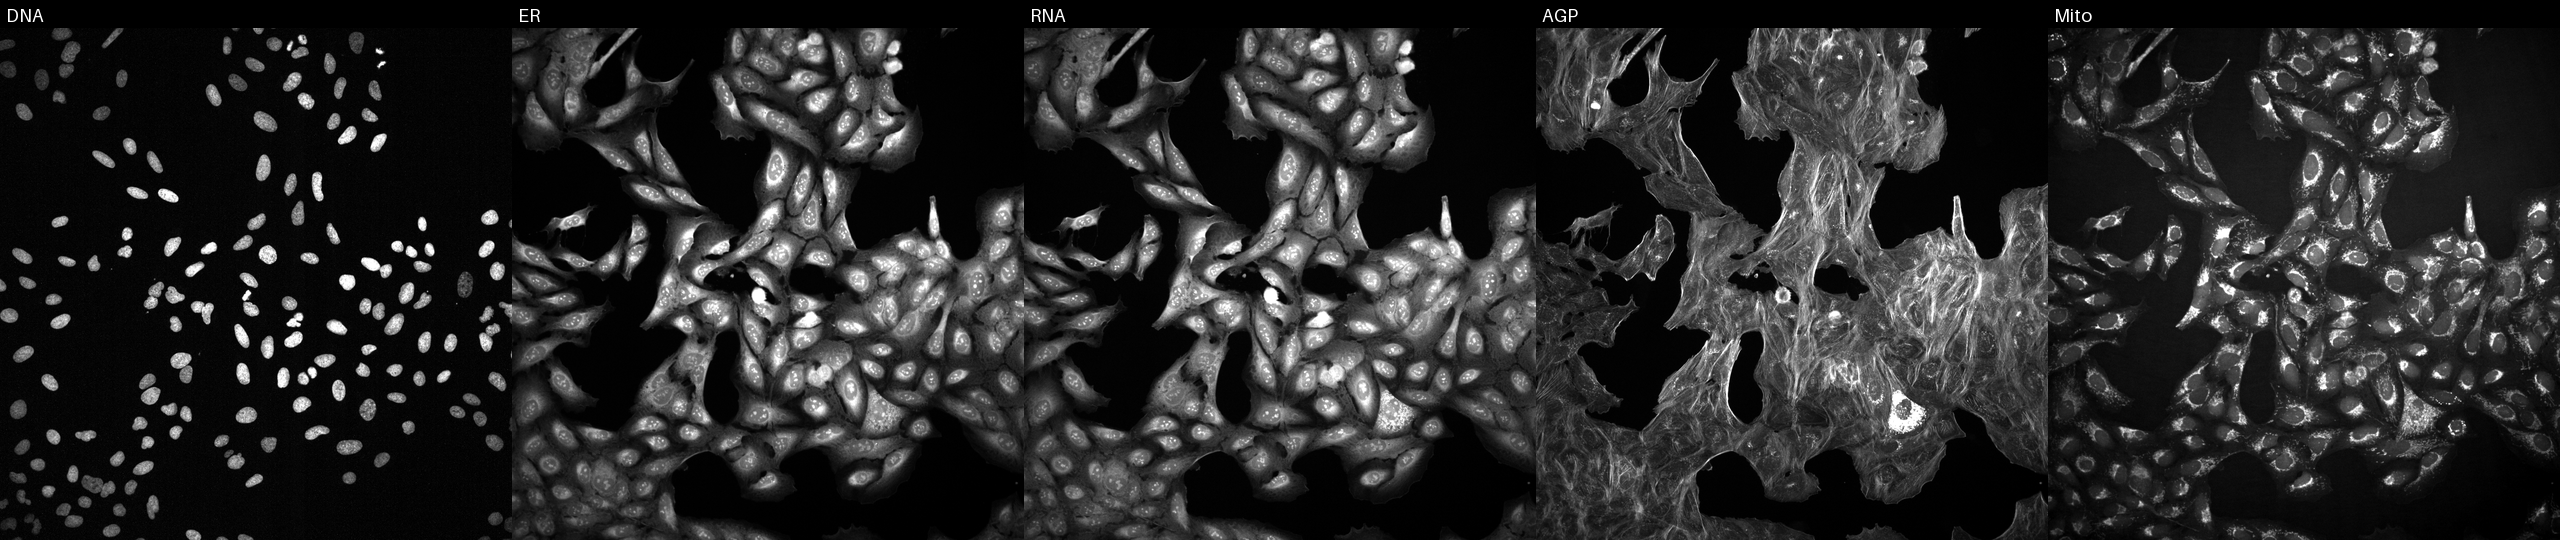
Five-channel Cell Painting image of U2OS cells with an unidentified perturbation (not annotated in JUMP metadata). From left to right: DNA, ER, RNA, AGP, and Mito. Source 2, plate 1053601756, well P06.